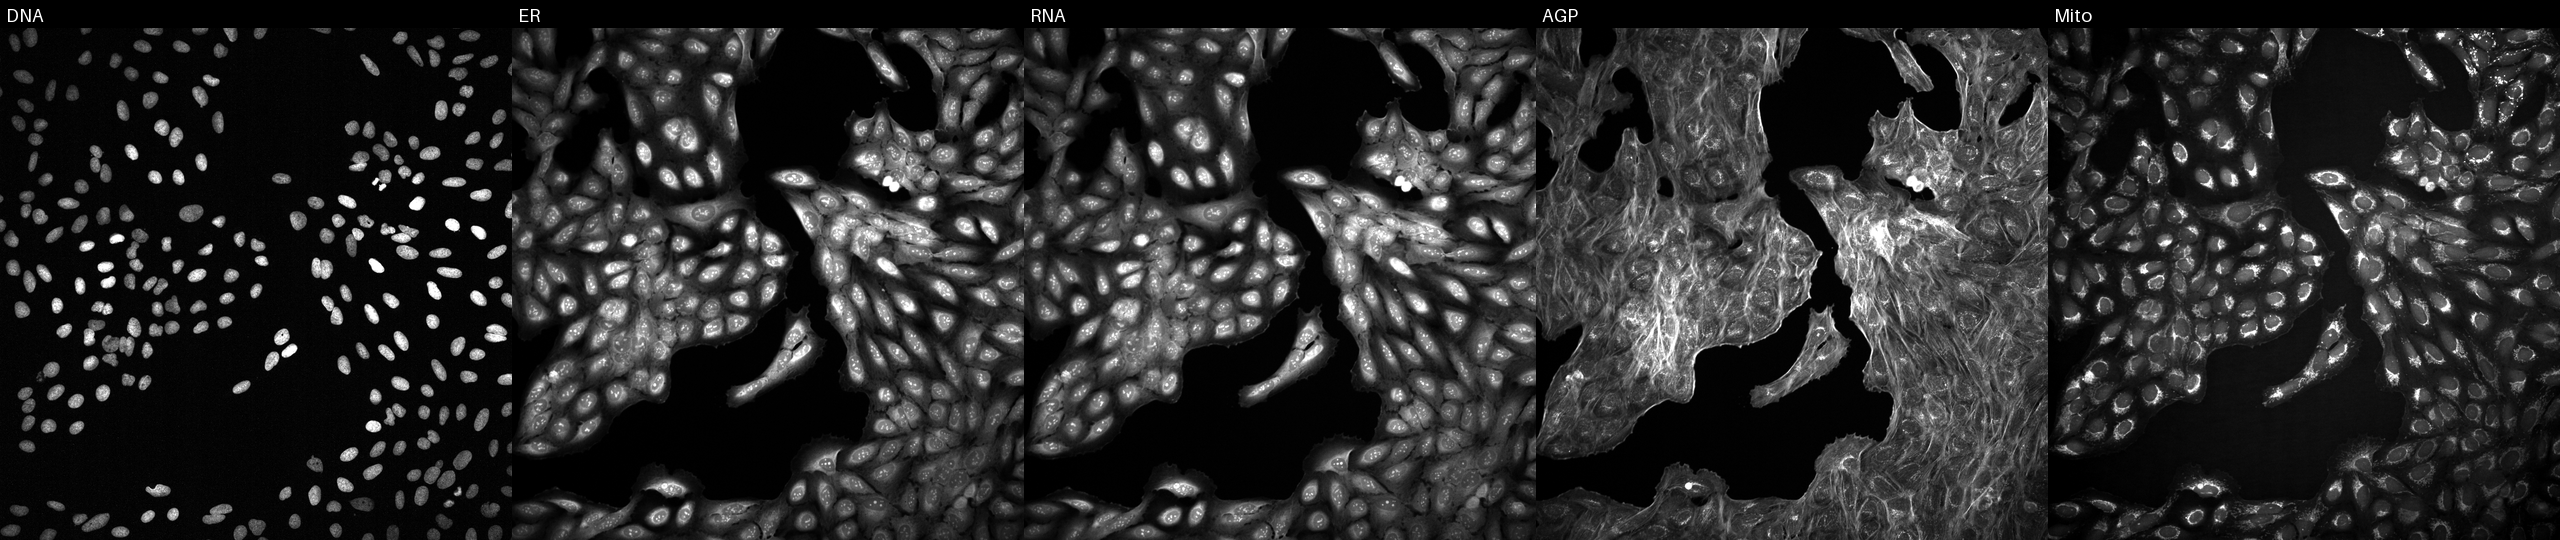
Five-channel Cell Painting image of U2OS cells perturbed with a small-molecule compound (InChIKey LCGISIDBXHGCDW-UHFFFAOYSA-N) (JUMP id JCP2022_048515). From left to right: Hoechst 33342, concanavalin A, SYTO 14, phalloidin and WGA, MitoTracker.